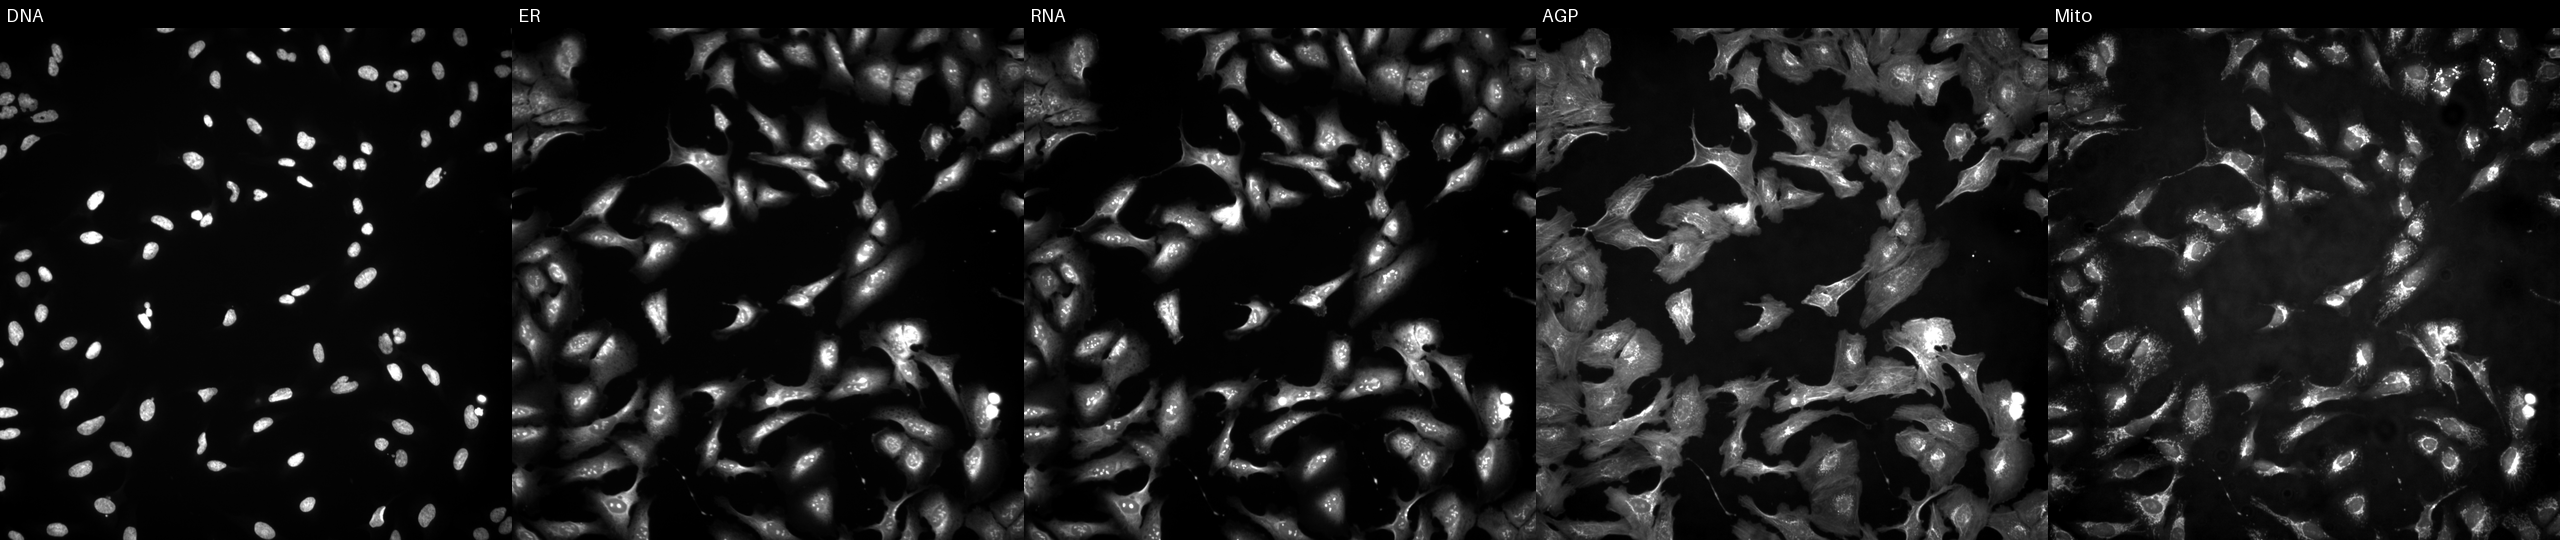
High-content fluorescence microscopy (Cell Painting). Cell line: U2OS. Perturbation: with CCL4 overexpressed (ORF) (JUMP id JCP2022_910367). Panels show, left to right, DNA (nuclei); ER (endoplasmic reticulum); RNA (nucleoli and cytoplasmic RNA); AGP (actin cytoskeleton, Golgi, and plasma membrane); Mito (mitochondria).